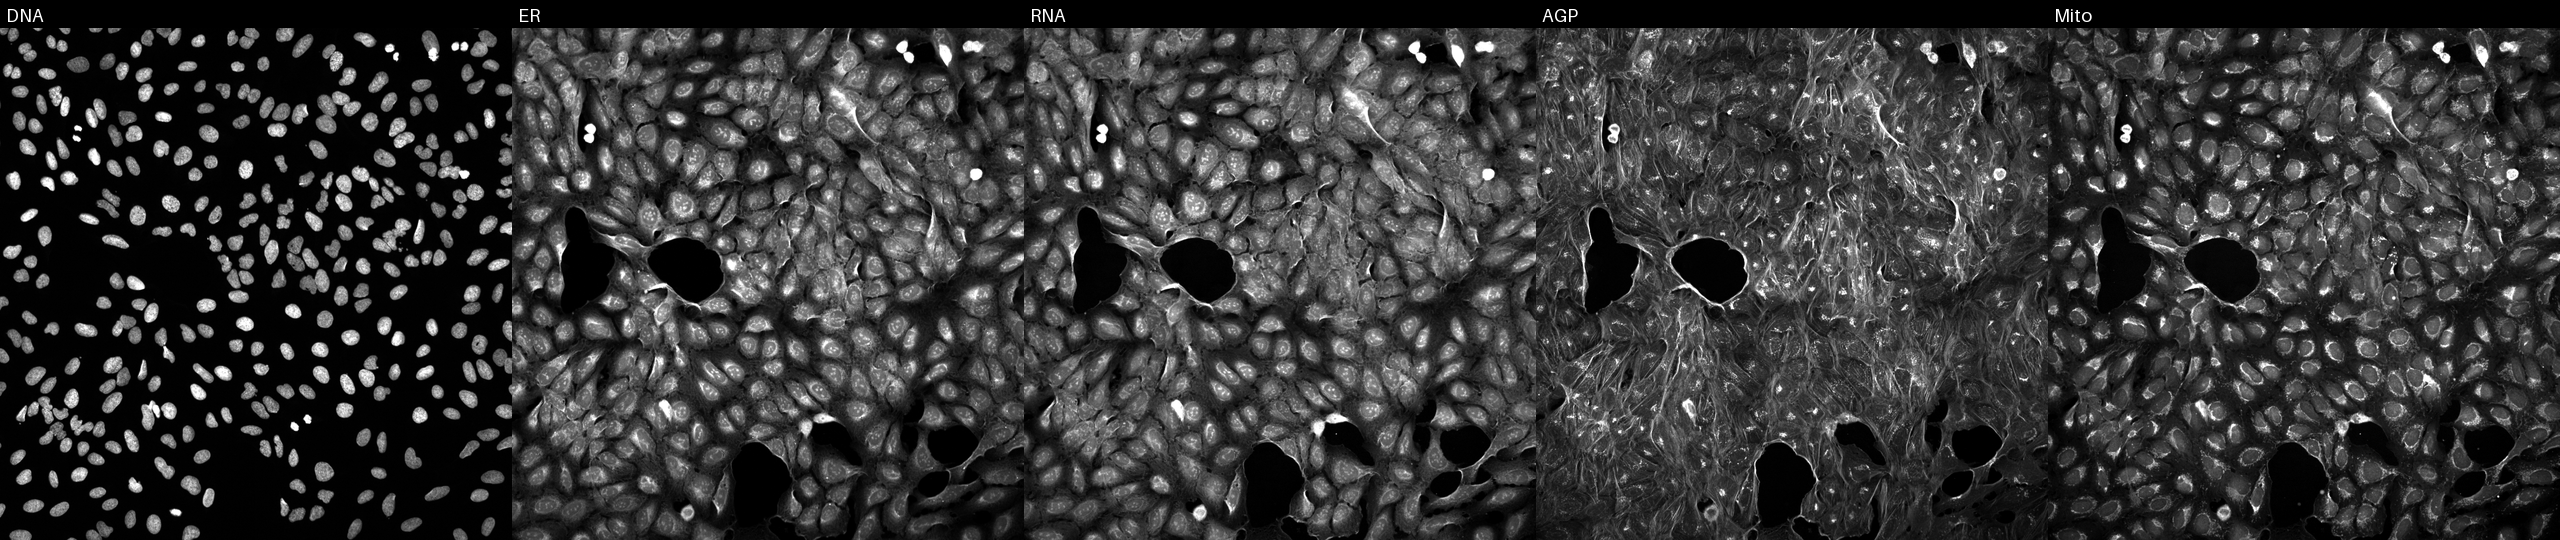
High-content fluorescence microscopy (Cell Painting). Cell line: U2OS. Perturbation: perturbed with a small-molecule compound [SMILES: COC(=O)C1=C(C#N)N=C(C)C(C(=O)OC(C)C)C1c1cccc([N+](=O)[O-])c1]. Panels show, left to right, DNA, ER, RNA, AGP, and Mito. Source 5, plate ACPJUM032, well O14.